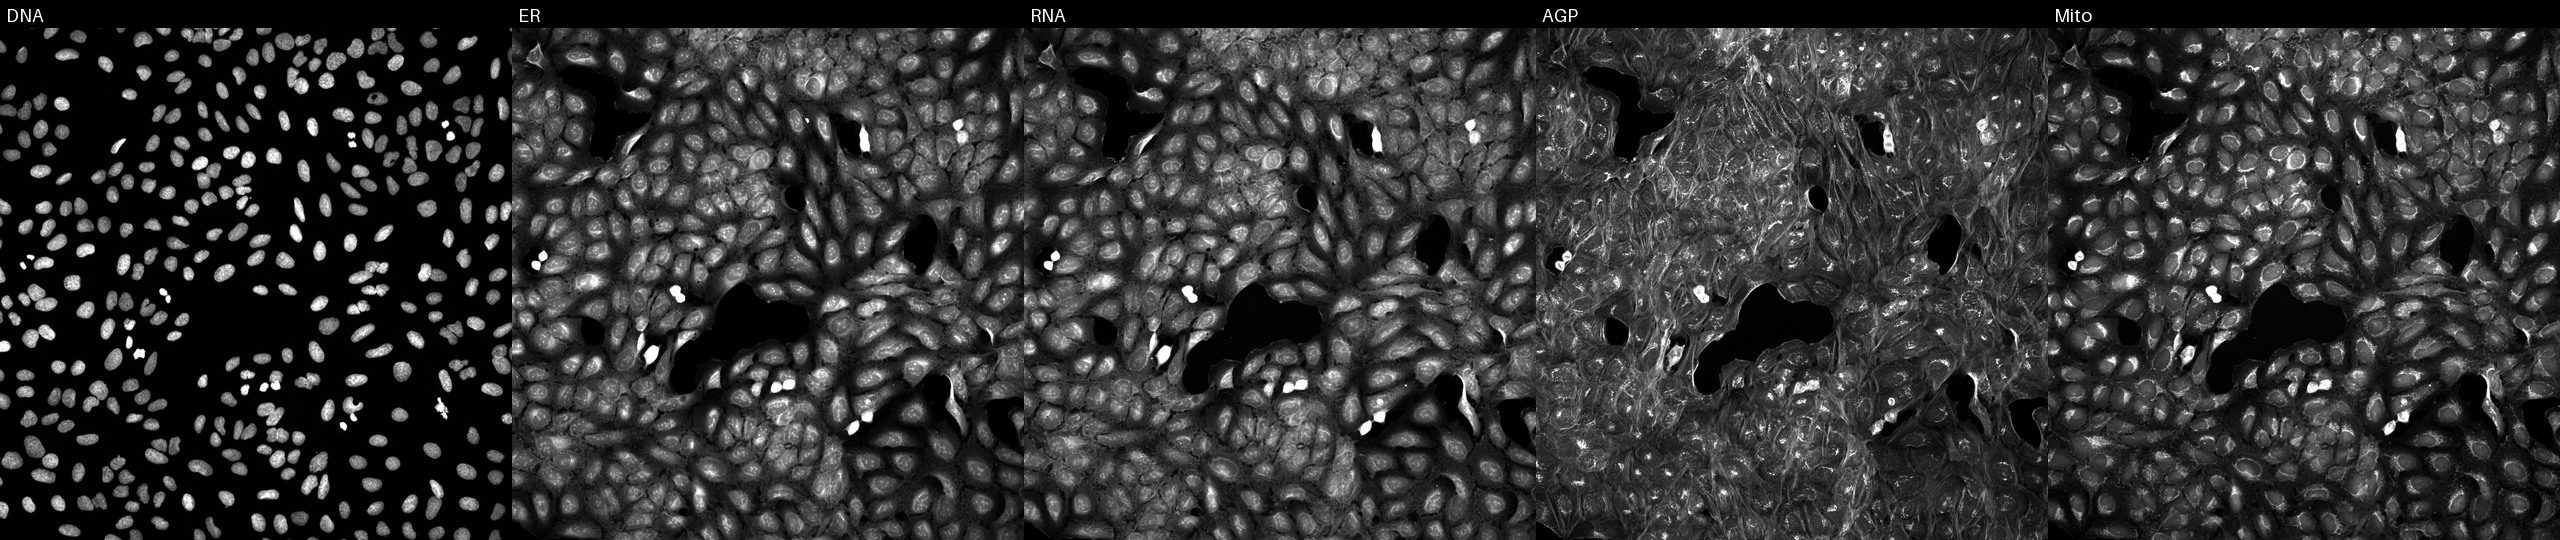
High-content fluorescence microscopy (Cell Painting). Cell line: U2OS. Perturbation: perturbed with a small-molecule compound (InChIKey YFAVLZZSHNSRCJ-UHFFFAOYSA-N) (JUMP id JCP2022_108038). The five panels, left to right, show DNA, ER, RNA, AGP, and Mito.